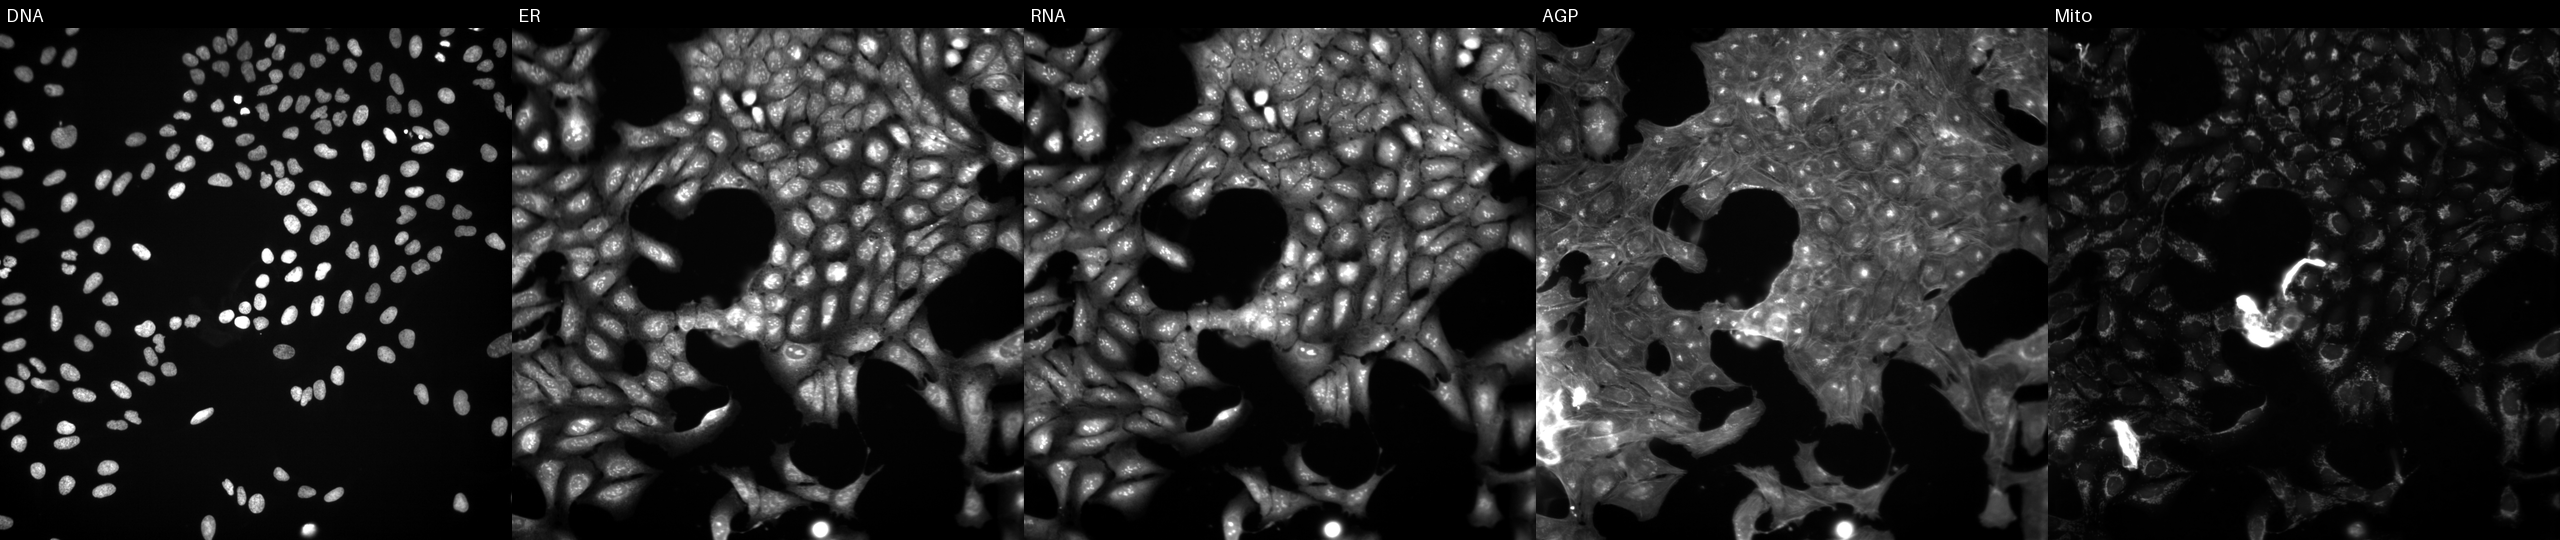
The five panels, left to right, show DNA, ER, RNA, AGP, and Mito. U2OS osteosarcoma cells treated with a small-molecule compound. Cell Painting assay, JUMP-CP dataset. Source 3, plate JCPQC051, well A01.